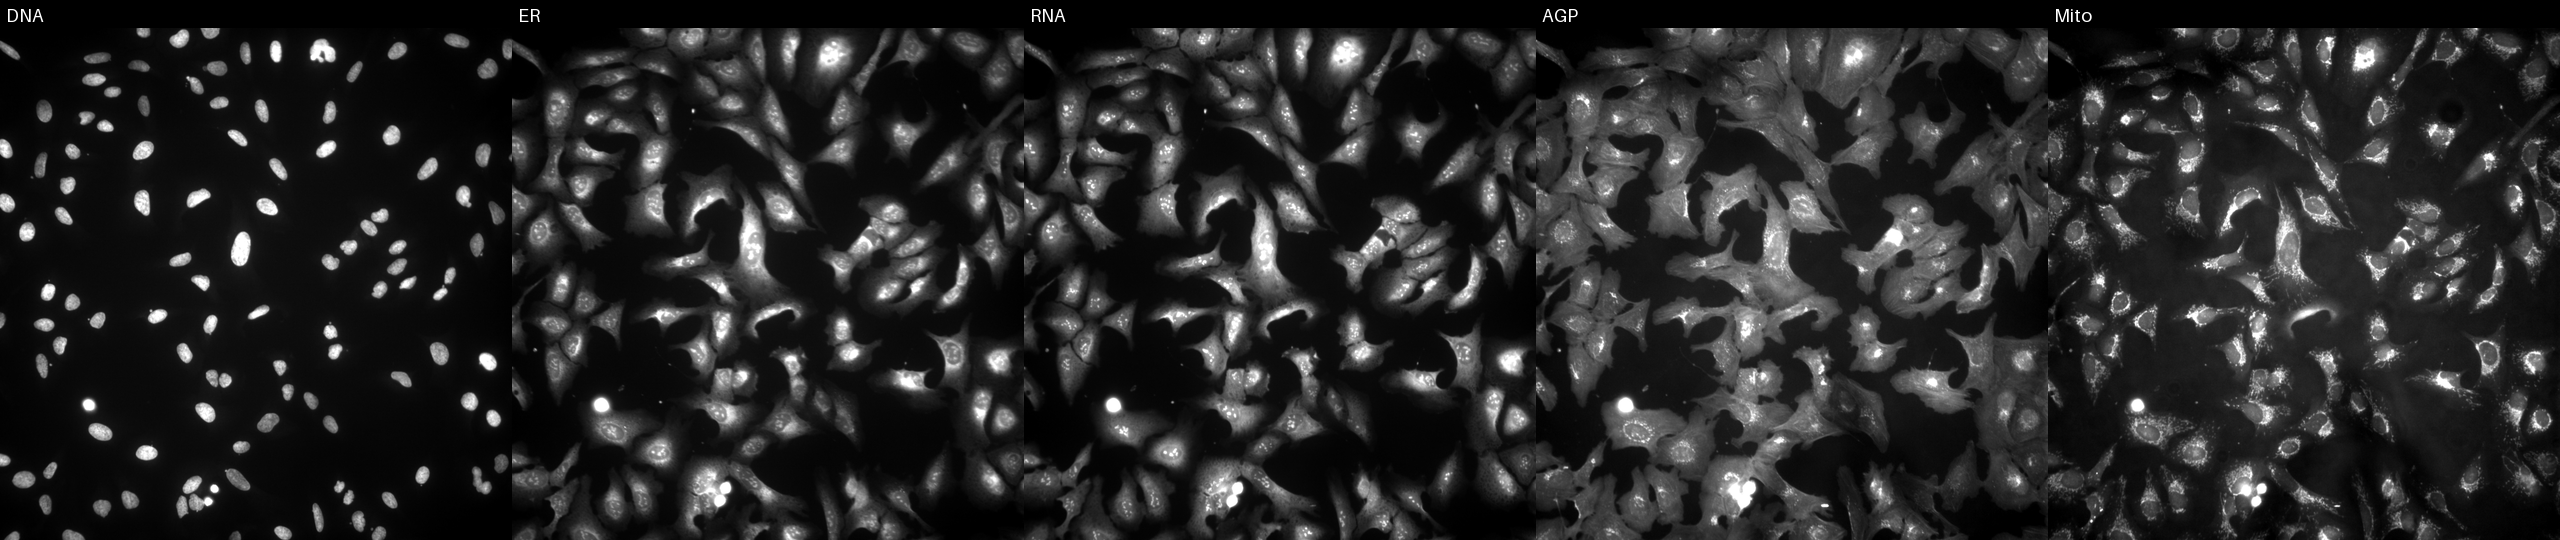
Five-channel Cell Painting image of U2OS cells overexpressing RCHY1 via ORF transduction (JUMP id JCP2022_910984). From left to right: DNA, ER, RNA, AGP, and Mito.